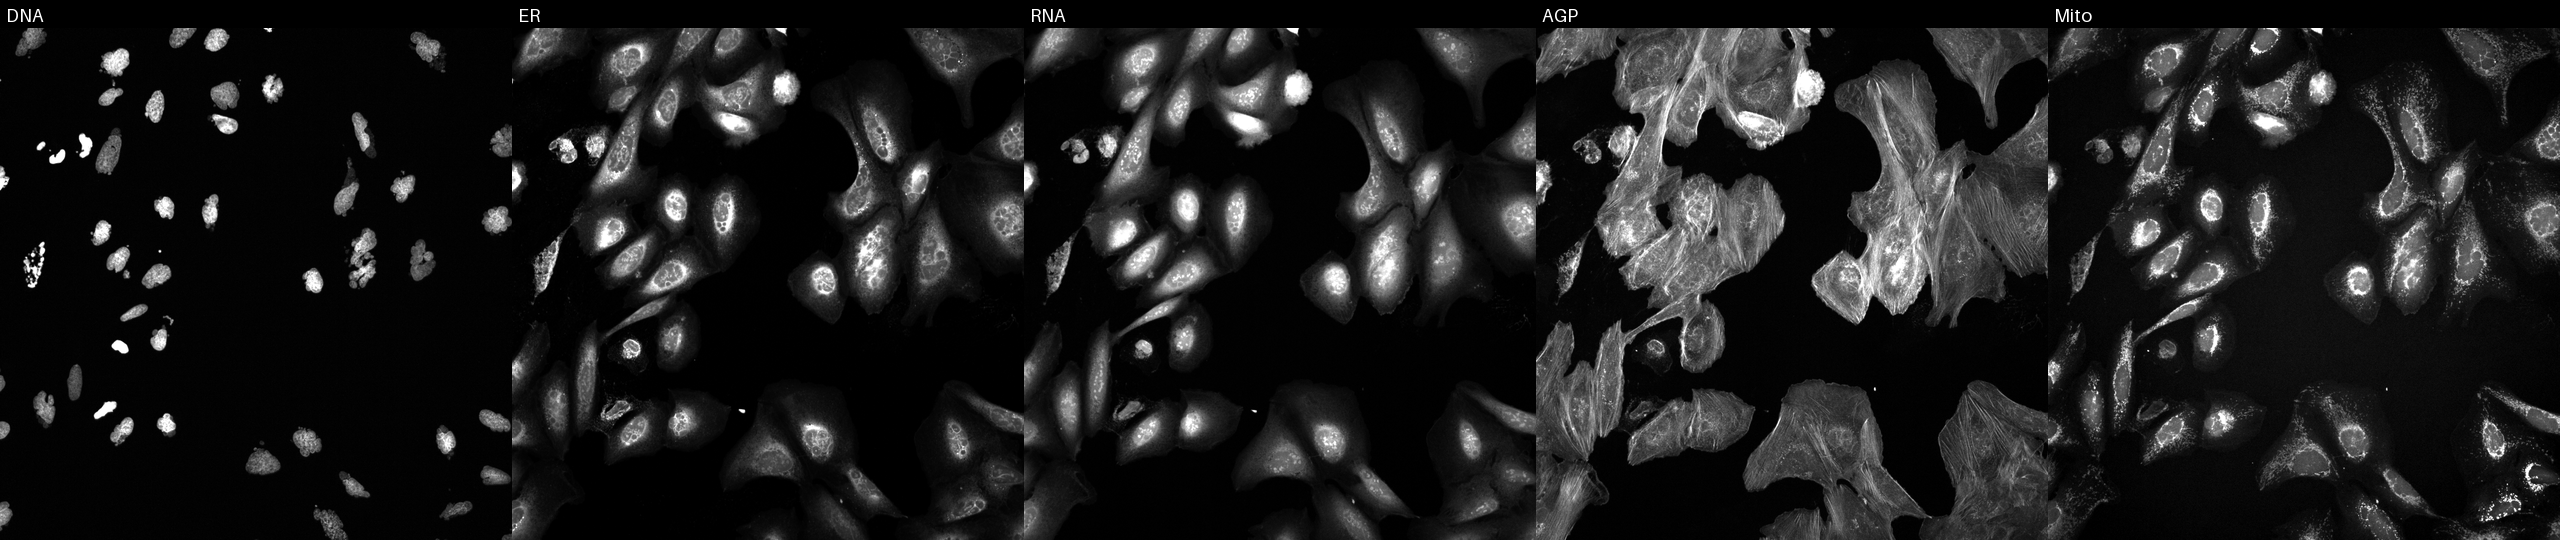
This image strip shows the five Cell Painting channels for a single field of U2OS cells treated with AMG900 (positive-control compound). The five panels, left to right, show DNA (nuclei); ER (endoplasmic reticulum); RNA (nucleoli and cytoplasmic RNA); AGP (actin cytoskeleton, Golgi, and plasma membrane); Mito (mitochondria). Source 6, plate 110000293082, well F24.